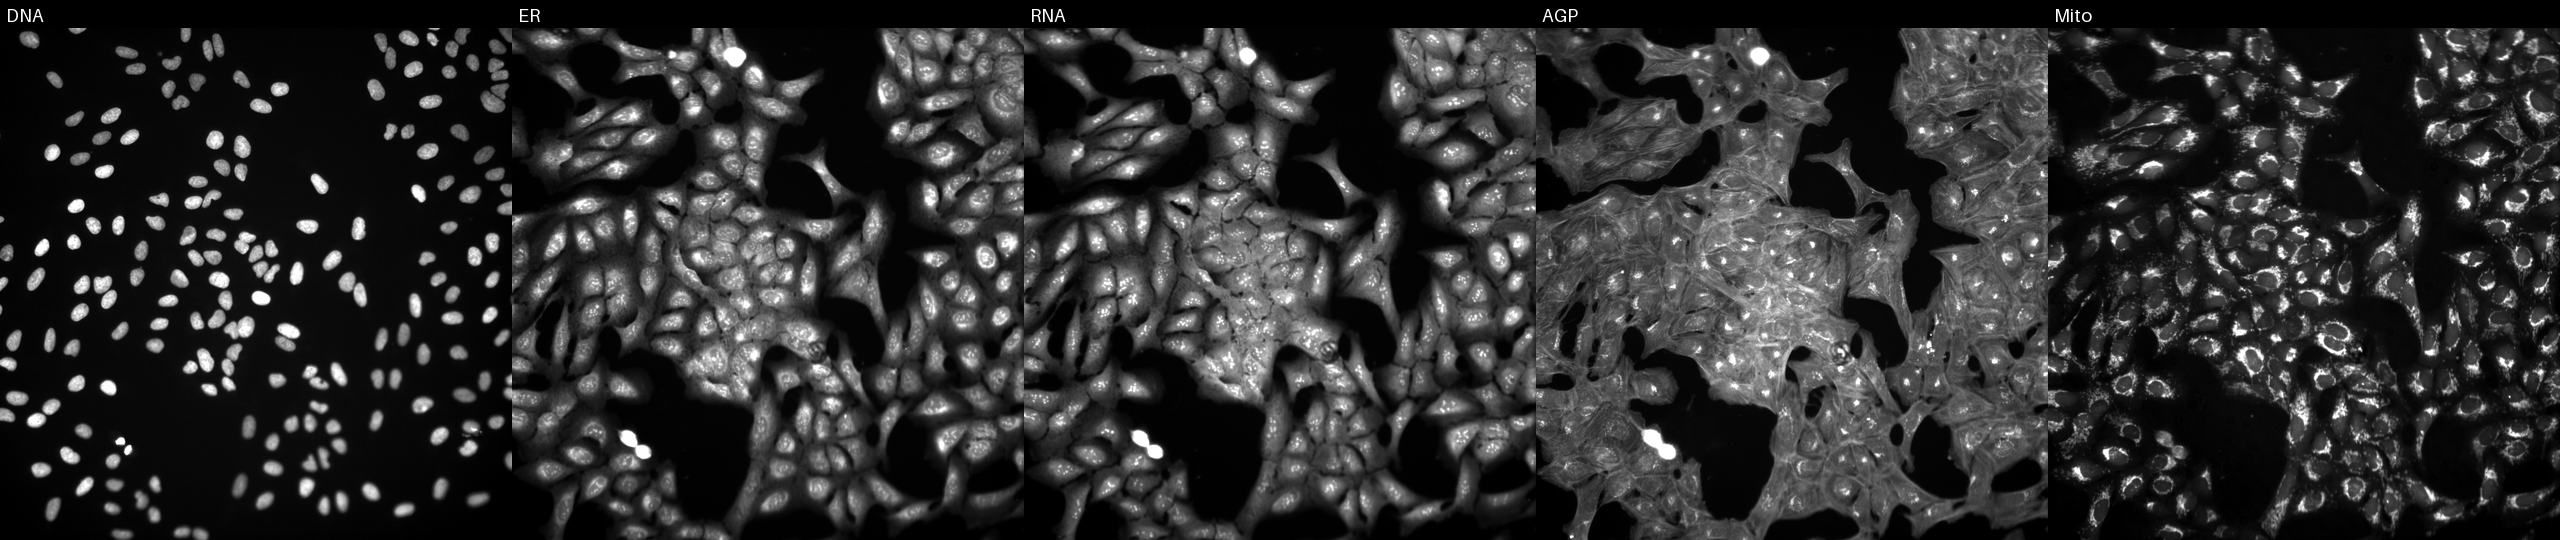
From left to right: Hoechst 33342, concanavalin A, SYTO 14, phalloidin and WGA, MitoTracker. U2OS osteosarcoma cells perturbed with a small-molecule compound (InChIKey SNICXCGAKADSCV-UHFFFAOYSA-N) (JUMP id JCP2022_084364). Cell Painting assay, JUMP-CP dataset. Source 3, plate JCPQC051, well P02.